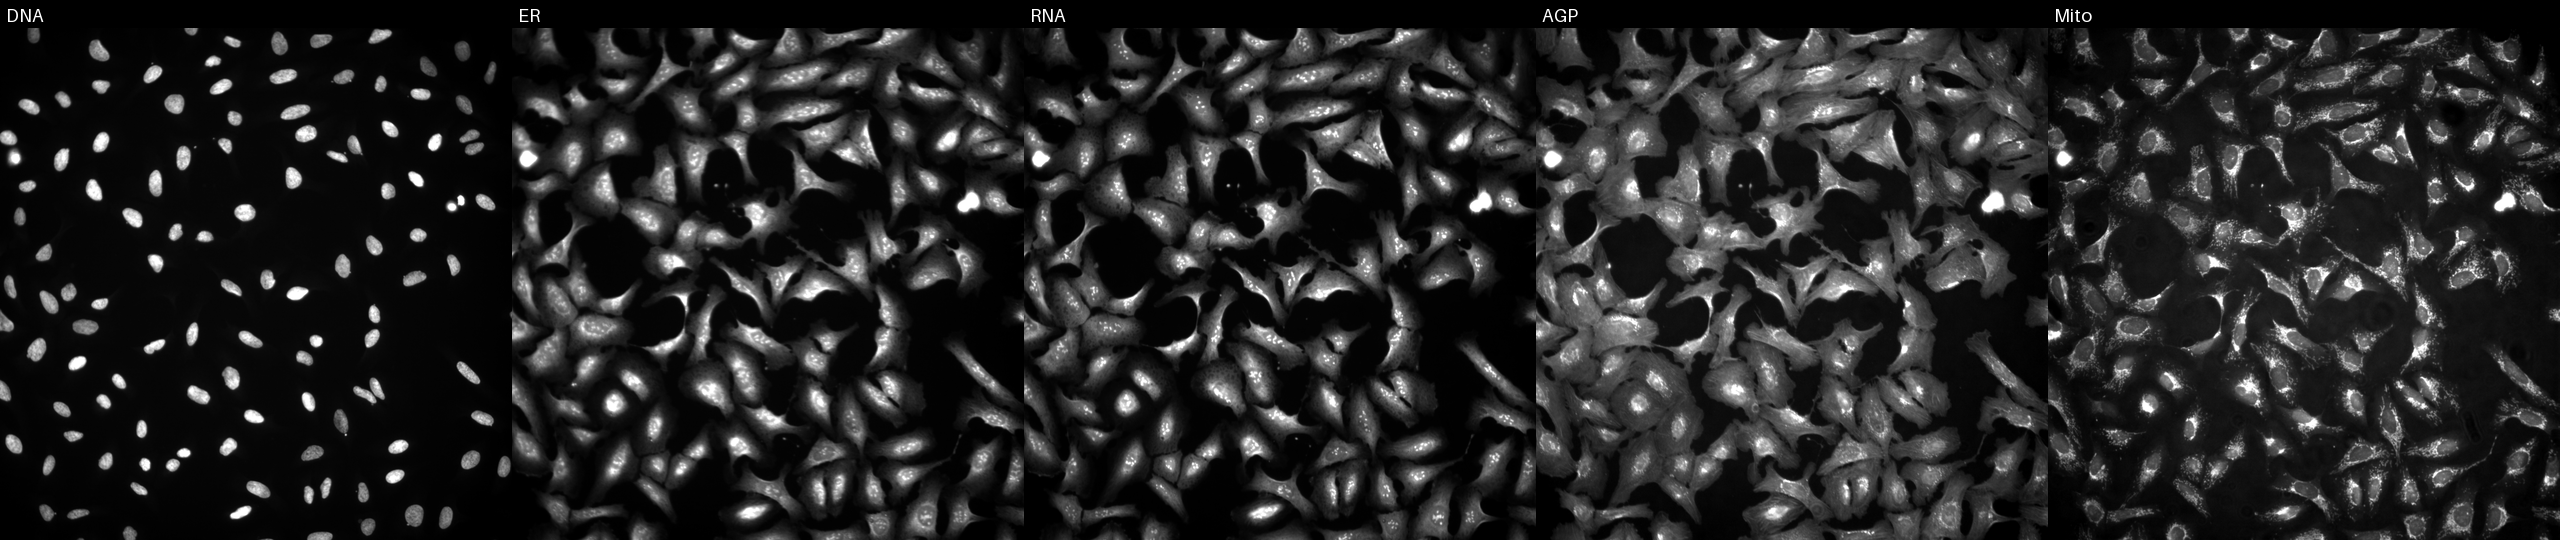
High-content fluorescence microscopy (Cell Painting). Cell line: U2OS. Perturbation: overexpressing MRO via ORF transduction. From left to right: DNA (nuclei); ER (endoplasmic reticulum); RNA (nucleoli and cytoplasmic RNA); AGP (actin cytoskeleton, Golgi, and plasma membrane); Mito (mitochondria). Source 4, plate BR00124787, well P04.